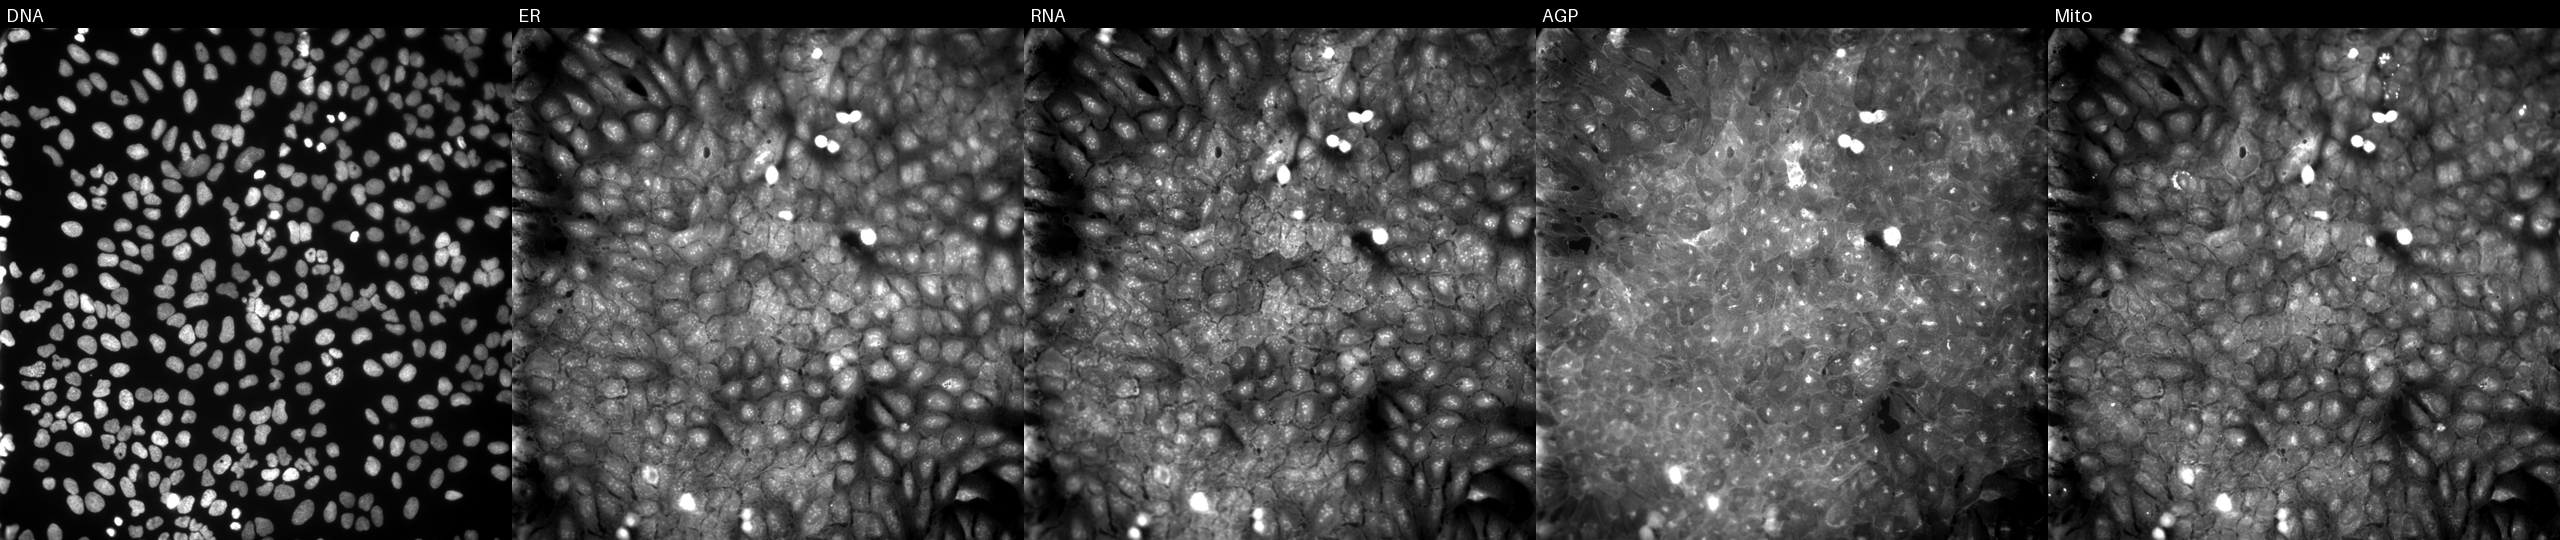
U2OS cells, Cell Painting assay, perturbed with a small-molecule compound (InChIKey HZOQOYSHTJZSII-UHFFFAOYSA-N) (JUMP id JCP2022_033648). Panels show, left to right, Hoechst 33342, concanavalin A, SYTO 14, phalloidin and WGA, MitoTracker. Each panel is percentile-stretched 16-bit fluorescence.